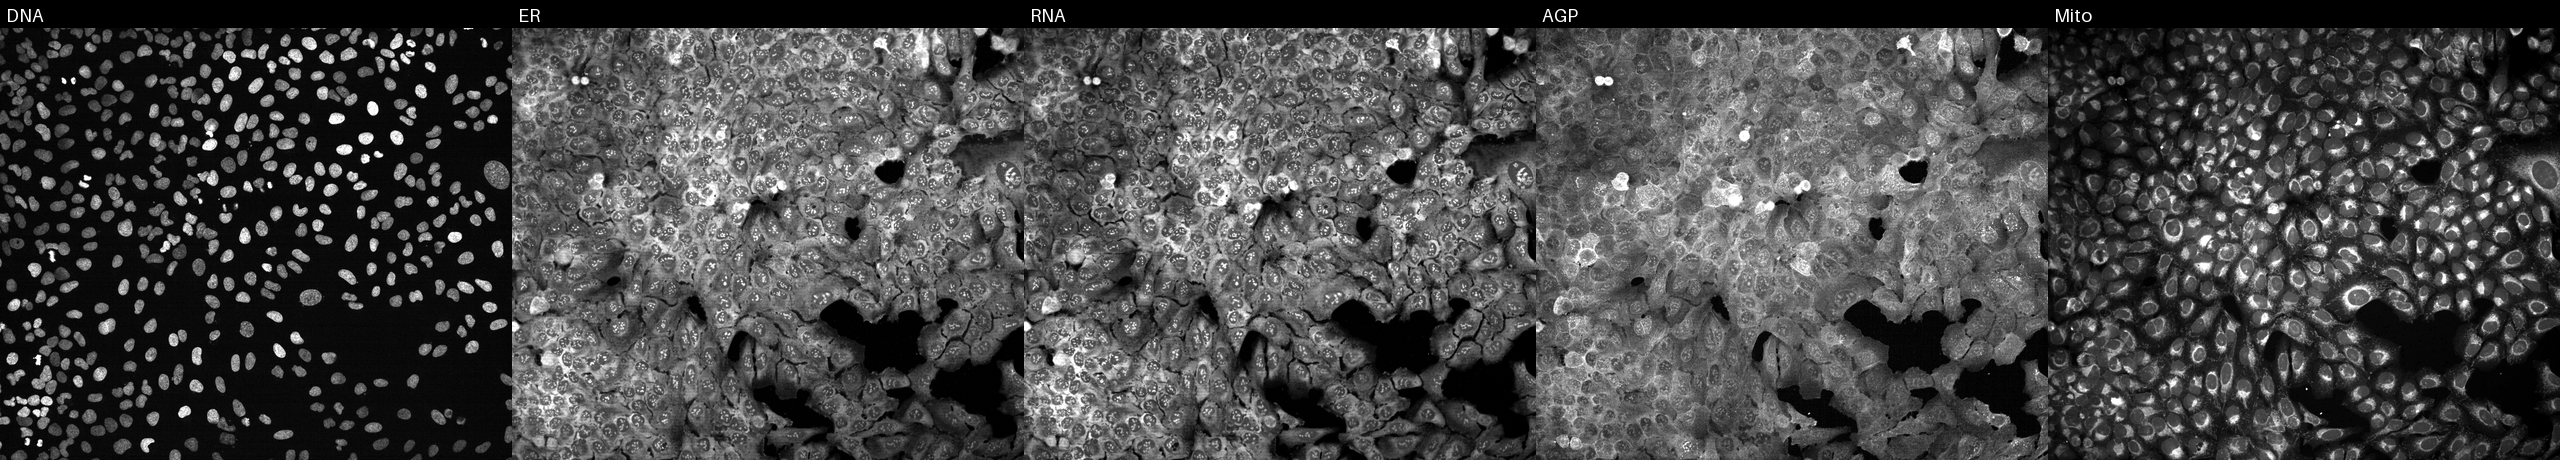
JUMP Cell Painting — CRISPR plate. U2OS cells following CRISPR knockout of NRGN. From left to right: Hoechst 33342, concanavalin A, SYTO 14, phalloidin and WGA, MitoTracker.